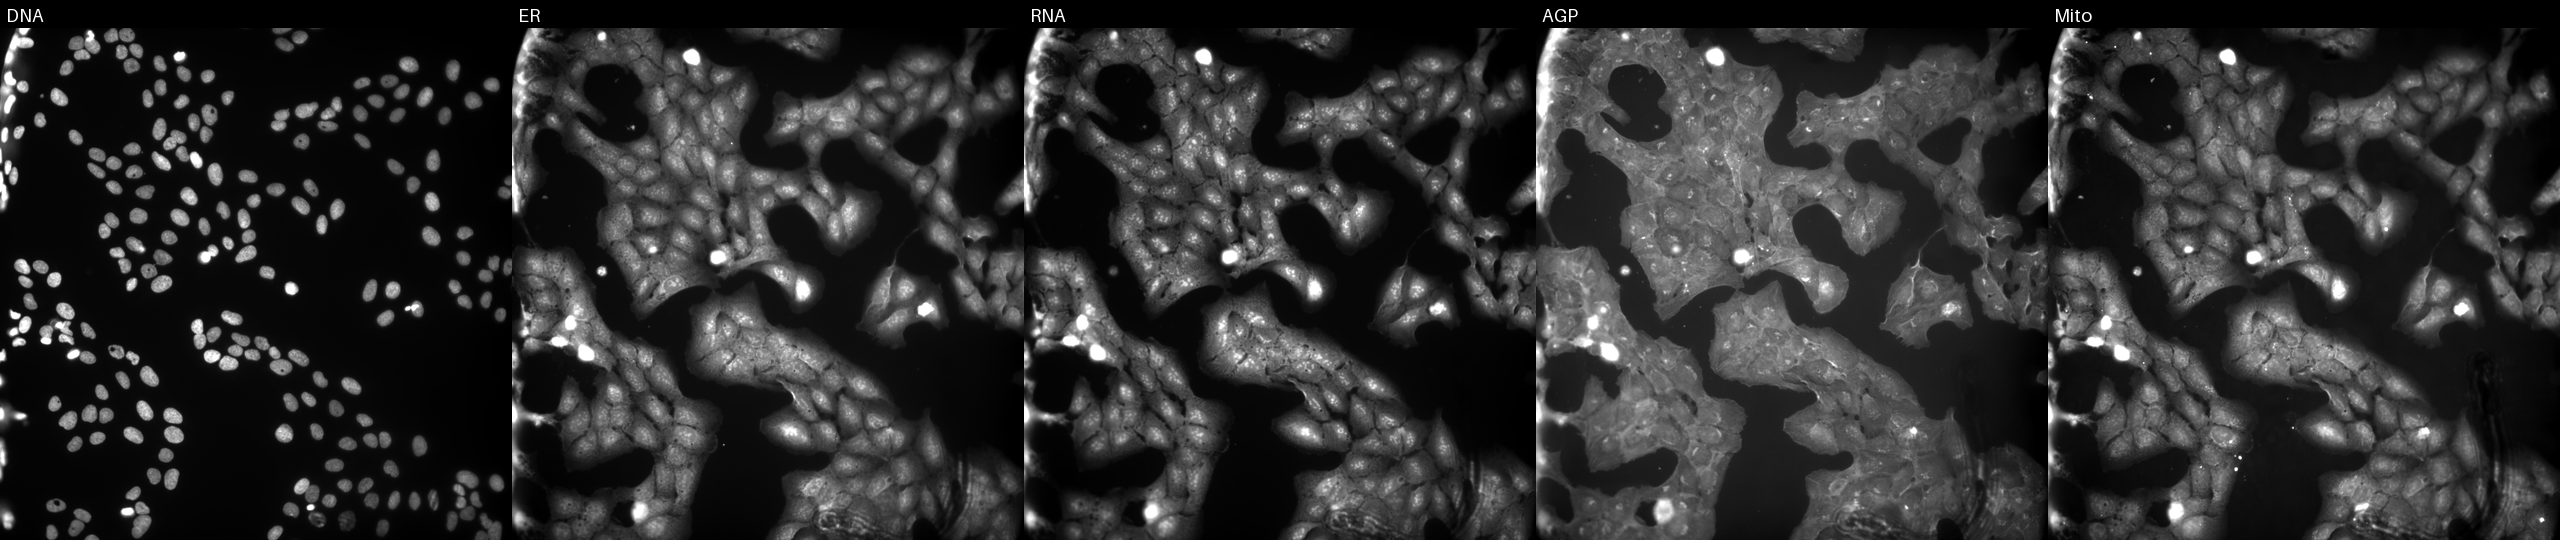
Five-channel Cell Painting image of U2OS cells perturbed with a small-molecule compound (InChIKey IKBVHBLOMZBKQR-UHFFFAOYSA-N). Channels (left→right): DNA, ER, RNA, AGP, and Mito.